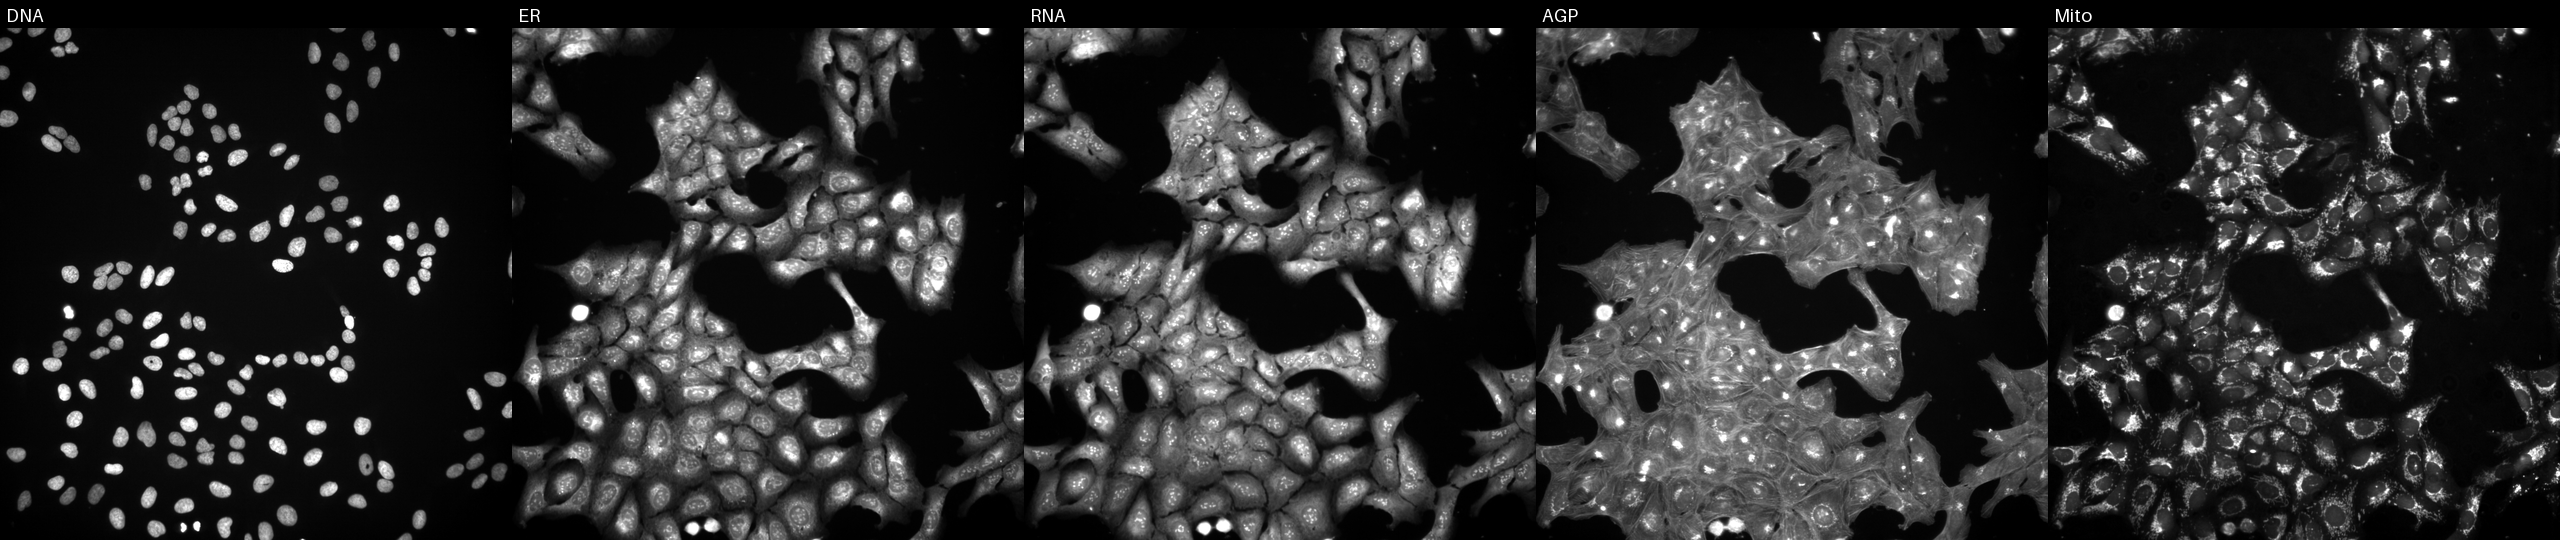
This image strip shows the five Cell Painting channels for a single field of U2OS cells perturbed with a small-molecule compound (InChIKey RTWCUANPWWJYNE-UHFFFAOYSA-N) [SMILES: N#Cc1ccc(OCC(=O)N2CCN(S(=O)(=O)c3cccs3)CC2)cc1] (JUMP id JCP2022_080698). From left to right: DNA (nuclei); ER (endoplasmic reticulum); RNA (nucleoli and cytoplasmic RNA); AGP (actin cytoskeleton, Golgi, and plasma membrane); Mito (mitochondria). Source 3, plate BR5867b3, well D16.